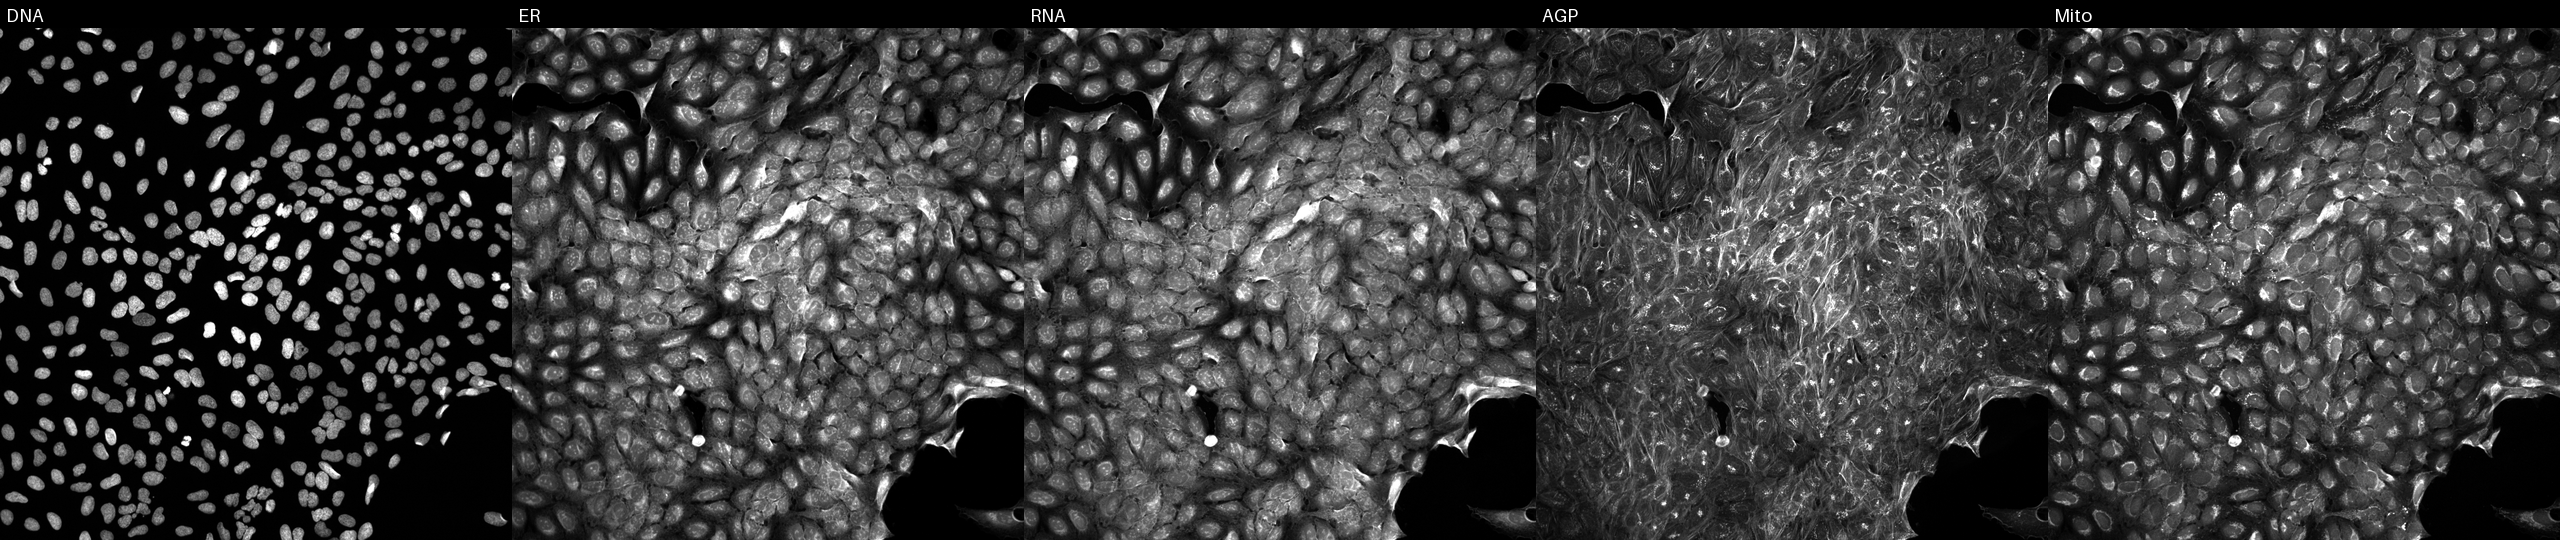
This image strip shows the five Cell Painting channels for a single field of U2OS cells treated with DMSO vehicle only (negative control) (JUMP id JCP2022_033924). Channels (left→right): DNA, ER, RNA, AGP, and Mito. Source 5, plate APTJUM106, well L02.